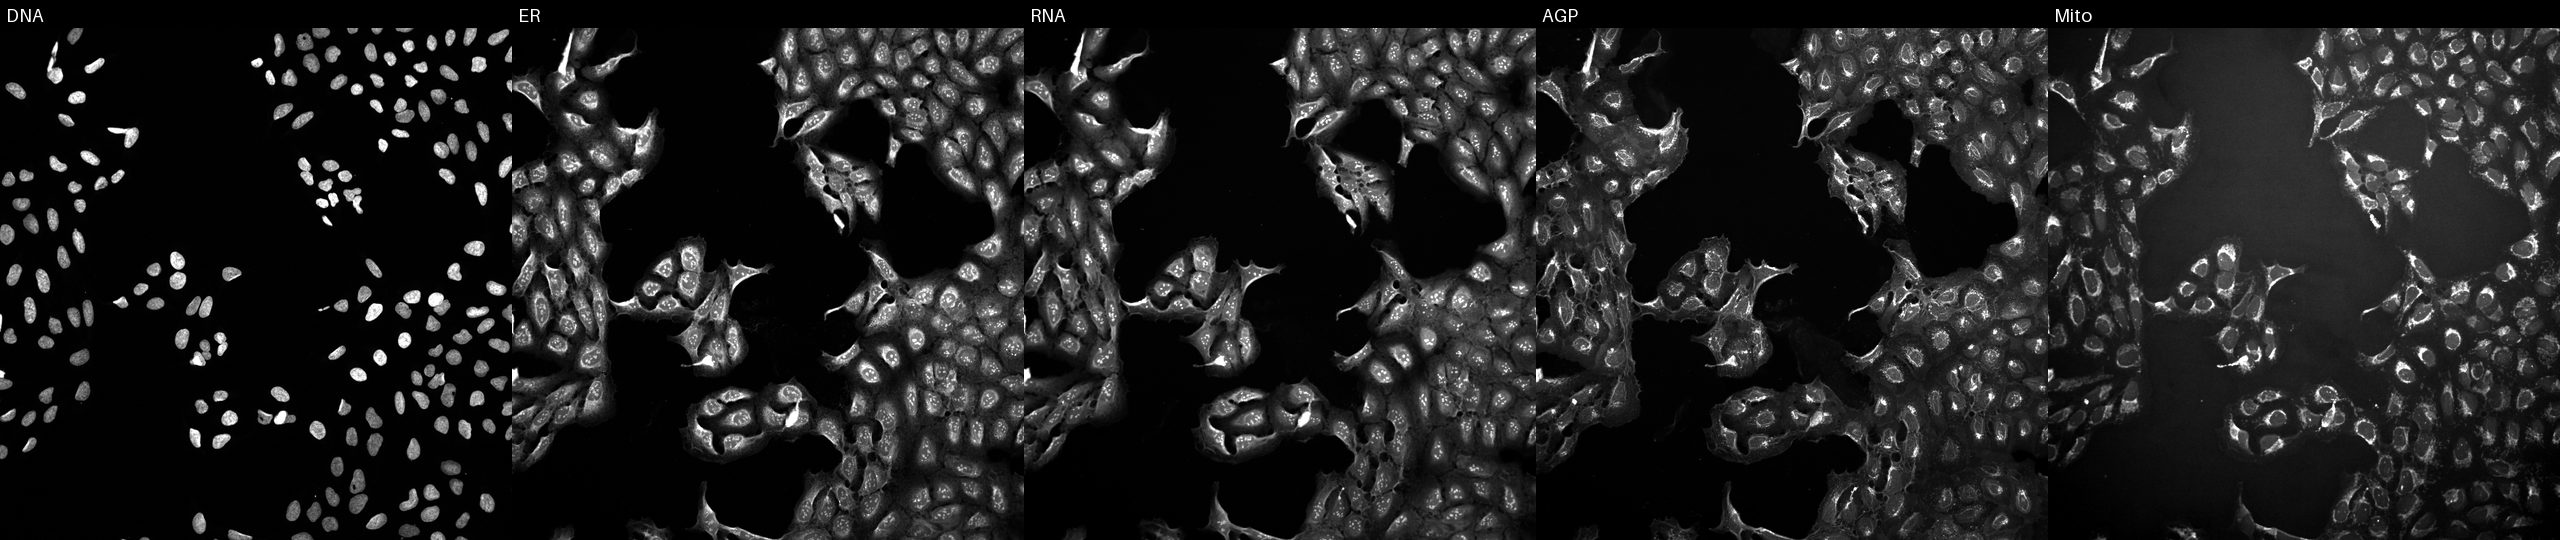
JUMP Cell Painting — TARGET2 plate. U2OS cells exposed to a small-molecule compound (InChIKey NCEXYHBECQHGNR-UHFFFAOYSA-N) (JUMP id JCP2022_058046). From left to right: Hoechst 33342, concanavalin A, SYTO 14, phalloidin and WGA, MitoTracker.